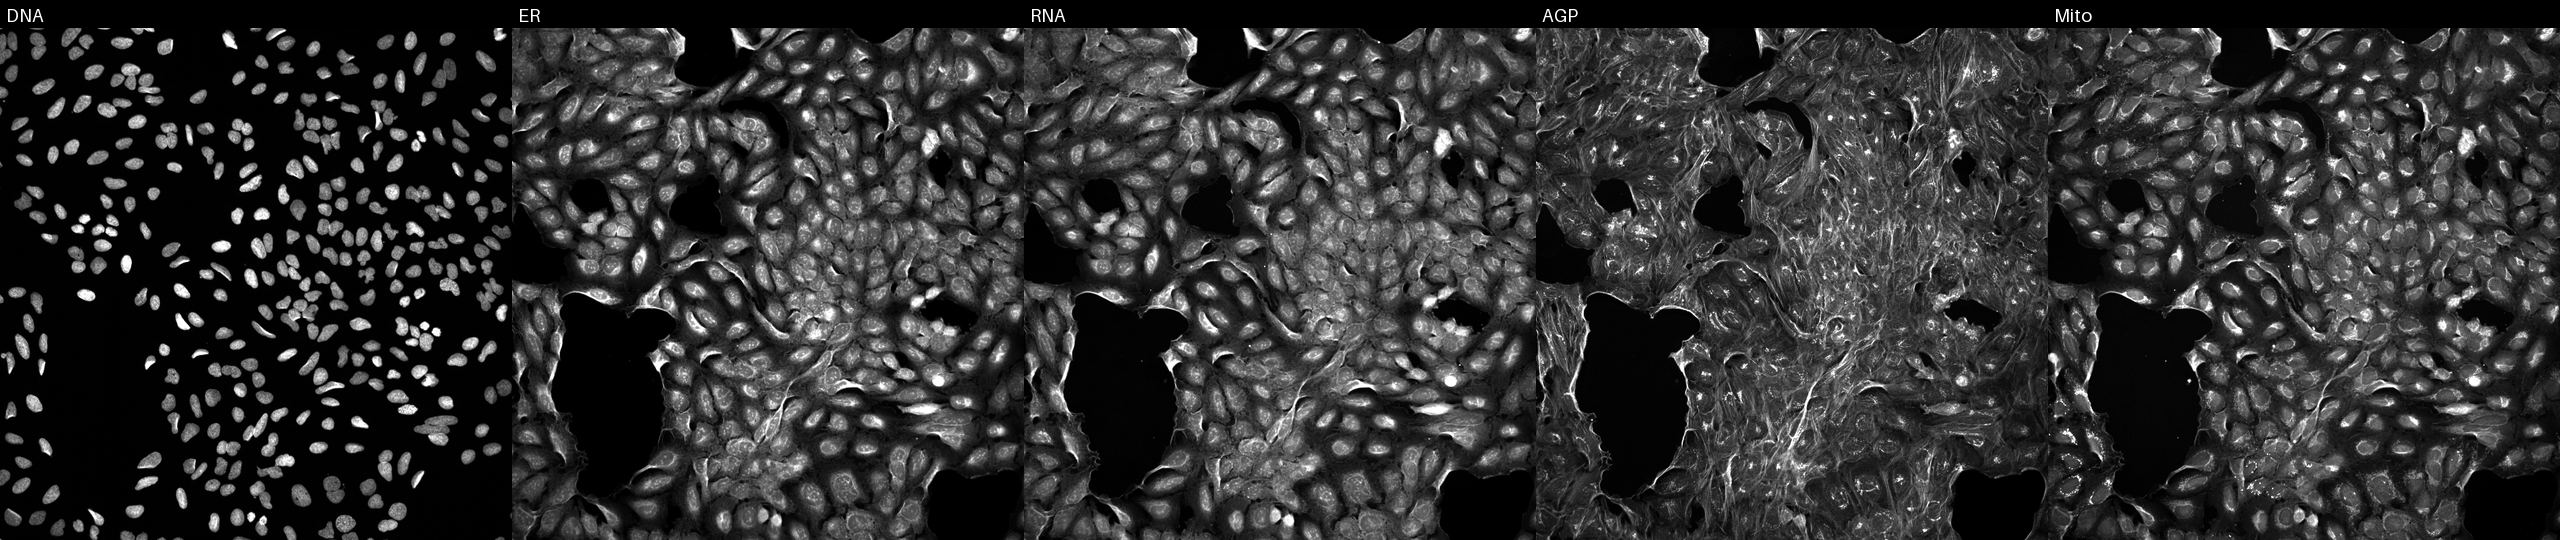
This image strip shows the five Cell Painting channels for a single field of U2OS cells exposed to a small-molecule compound [SMILES: CN1CCCc2ccc(S(=O)(=O)N(C)CC3CCc4nccn4C3)cc21] (JUMP id JCP2022_027892). Panels show, left to right, Hoechst 33342, concanavalin A, SYTO 14, phalloidin and WGA, MitoTracker. Source 5, plate APTJUM105, well N04.